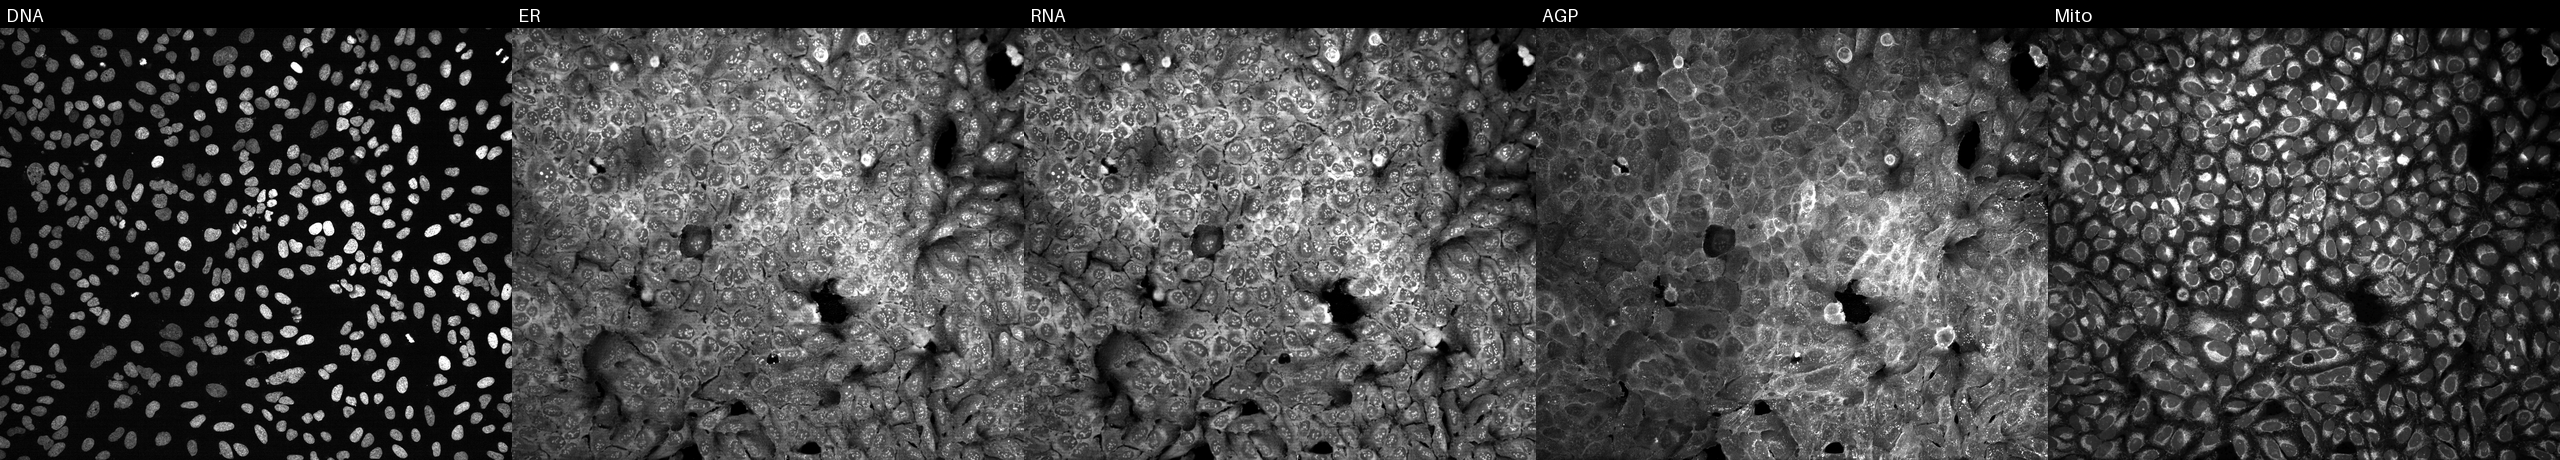
High-content fluorescence microscopy (Cell Painting). Cell line: U2OS. Perturbation: with PITX1 knocked out by CRISPR (JUMP id JCP2022_805188). Panels show, left to right, DNA, ER, RNA, AGP, and Mito. Source 13, plate CP-CC9-R6-19, well N12.